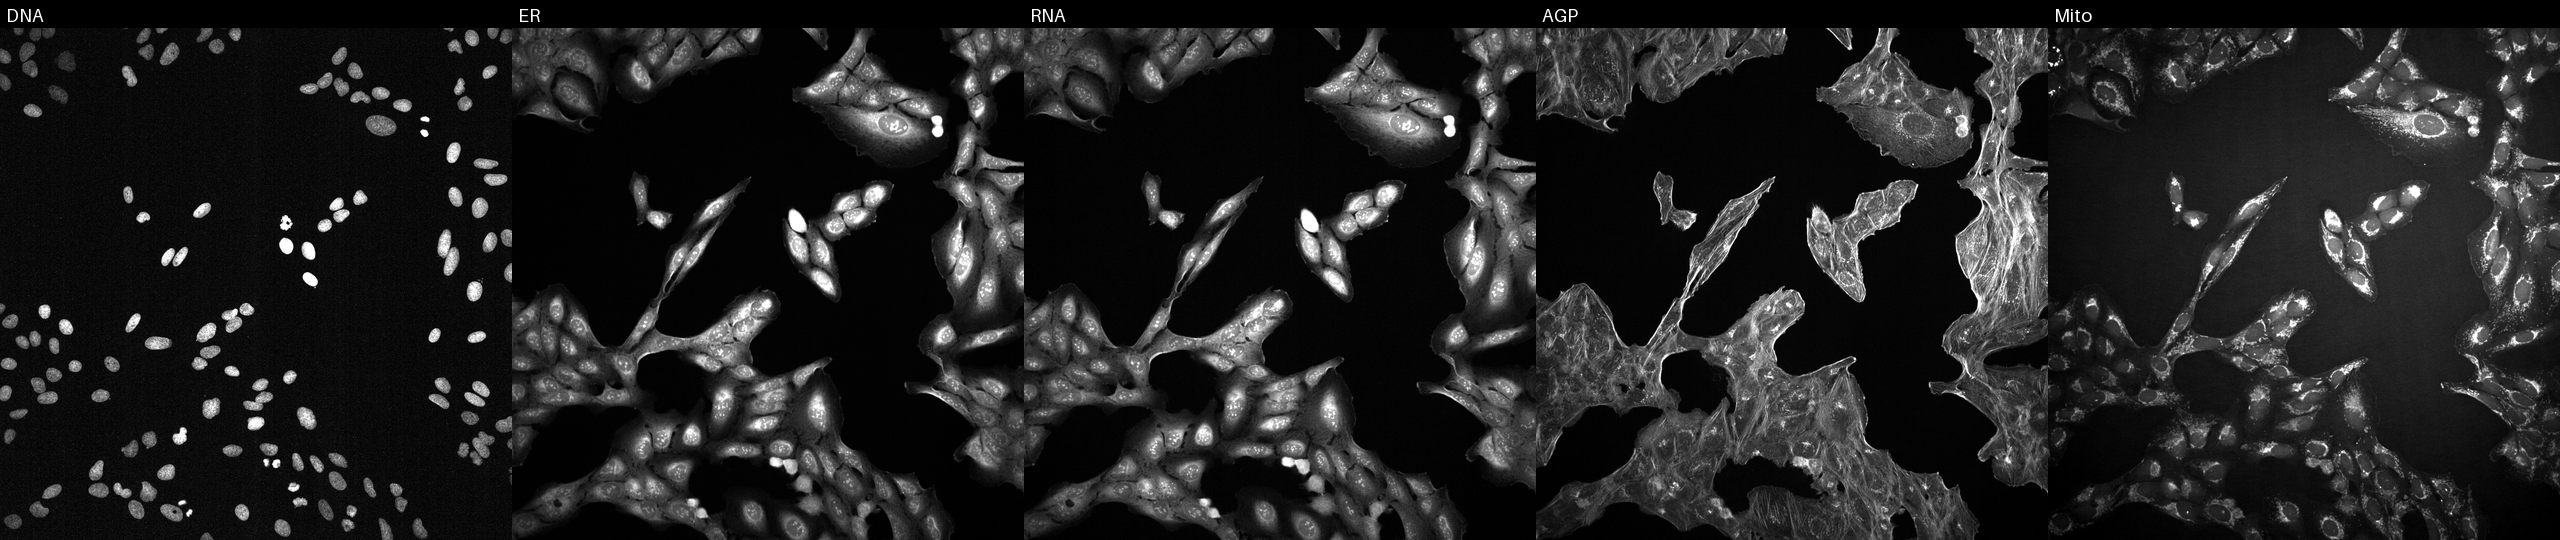
From left to right: Hoechst 33342, concanavalin A, SYTO 14, phalloidin and WGA, MitoTracker. U2OS osteosarcoma cells treated with DMSO vehicle only (negative control) (JUMP id JCP2022_033924). Cell Painting assay, JUMP-CP dataset.